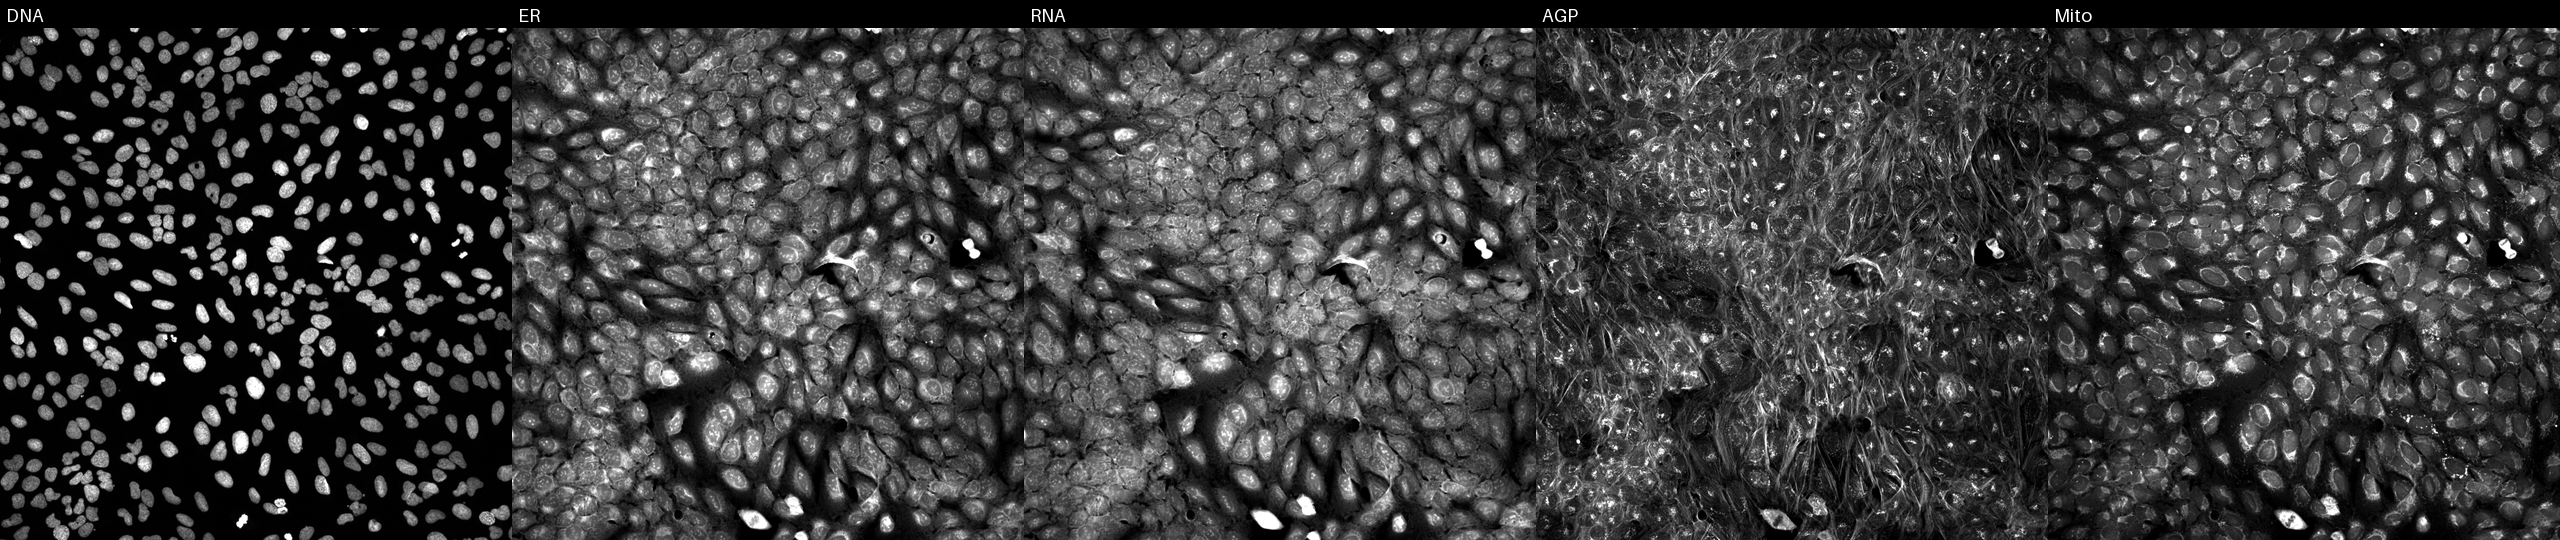
Panels show, left to right, Hoechst 33342, concanavalin A, SYTO 14, phalloidin and WGA, MitoTracker. U2OS osteosarcoma cells exposed to a small-molecule compound (JUMP id JCP2022_075916). Cell Painting assay, JUMP-CP dataset. Source 5, plate ACPJUM032, well P17.